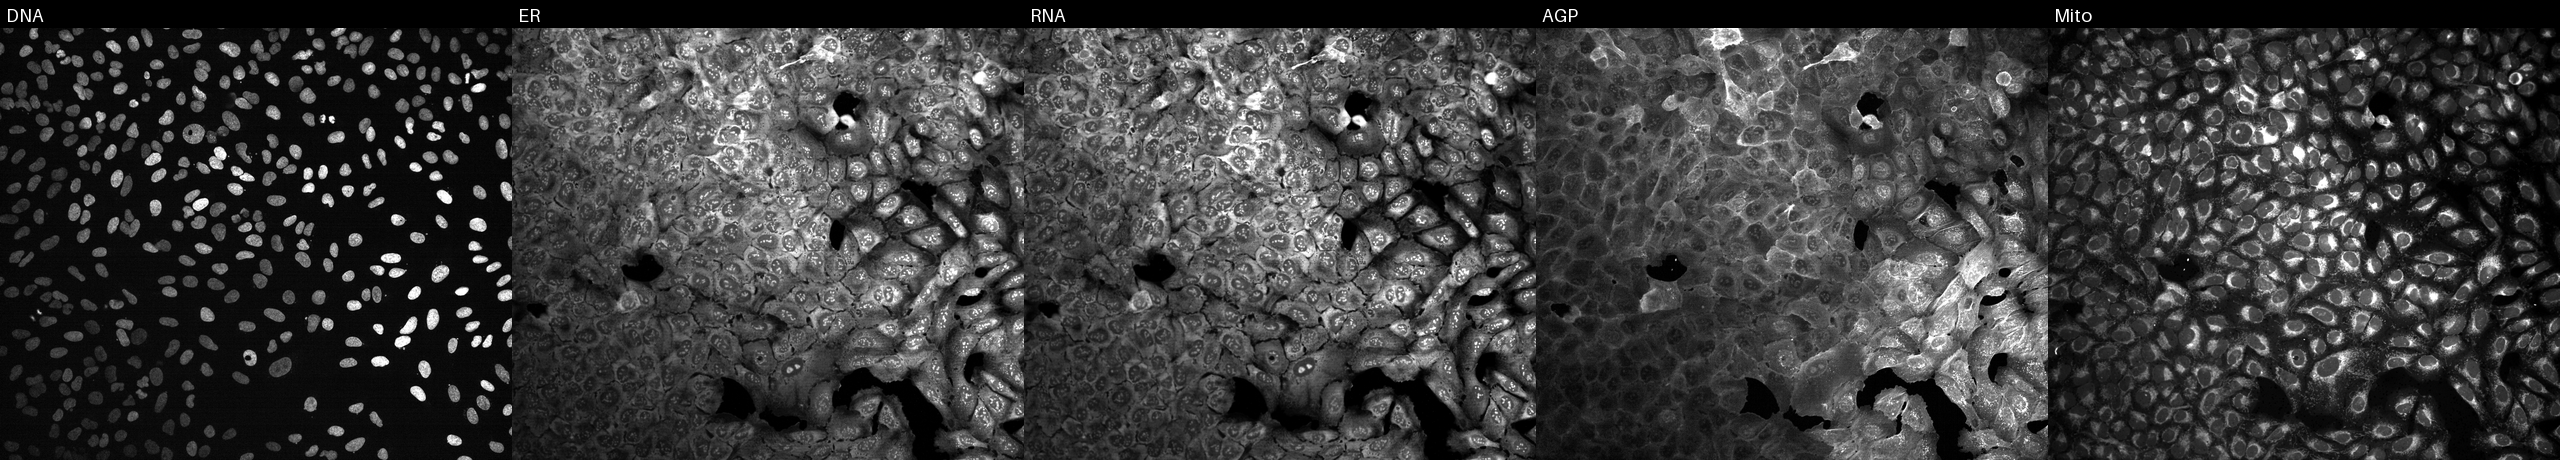
This image strip shows the five Cell Painting channels for a single field of U2OS cells CRISPR-edited to disrupt TNXB (JUMP id JCP2022_807190). From left to right: DNA, ER, RNA, AGP, and Mito.